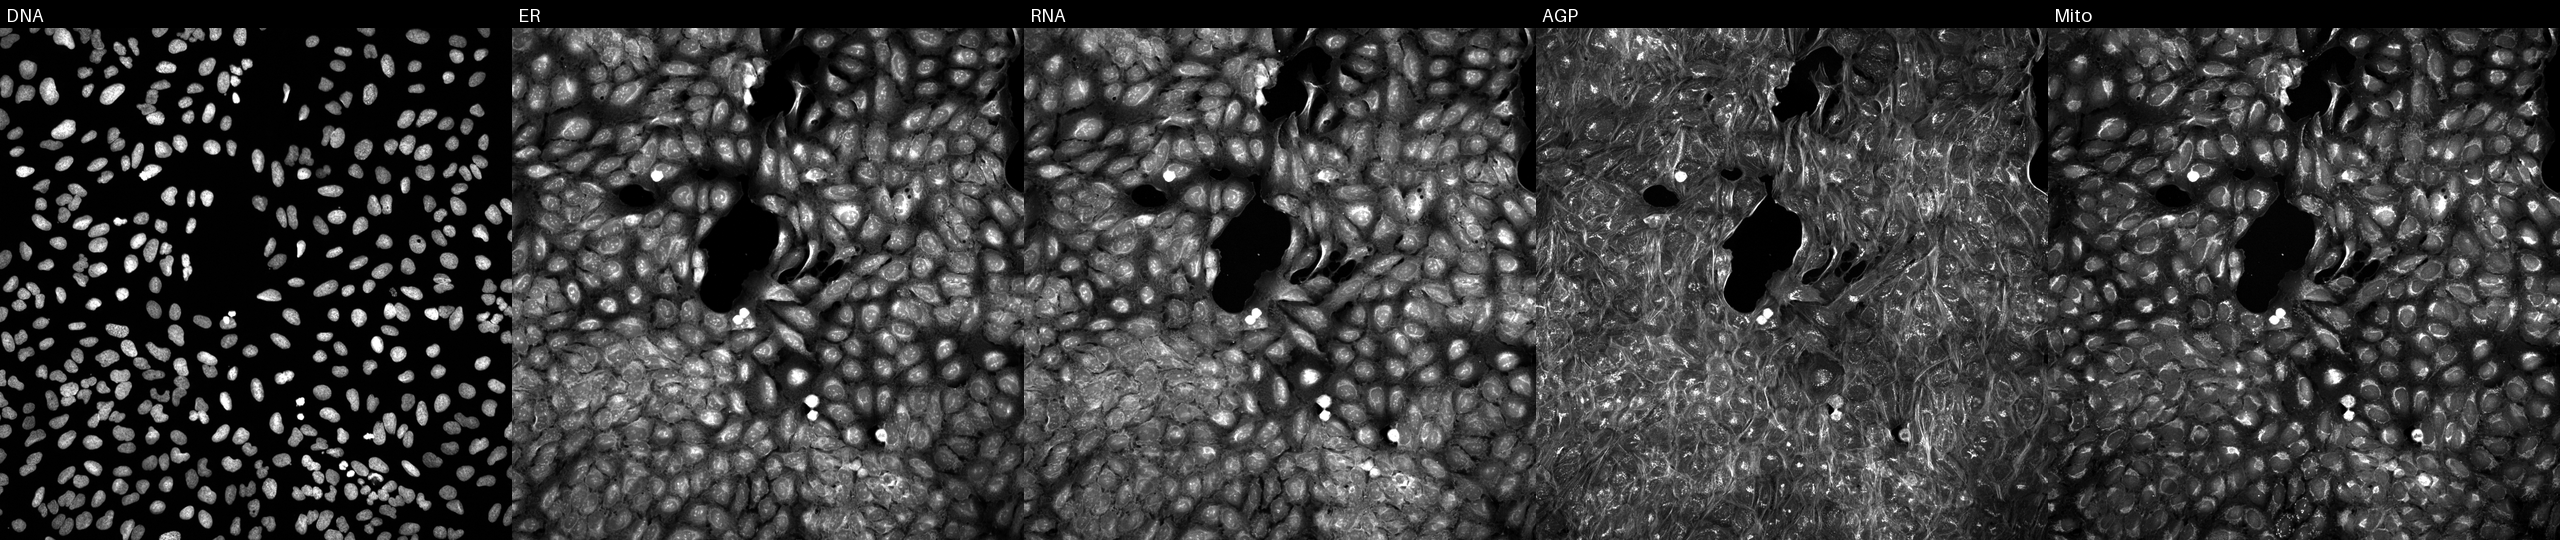
U2OS cells, Cell Painting assay, perturbed with a small-molecule compound (InChIKey VCUMHQQHVGZCTQ-UHFFFAOYSA-N) (JUMP id JCP2022_093119). The five panels, left to right, show DNA (nuclei); ER (endoplasmic reticulum); RNA (nucleoli and cytoplasmic RNA); AGP (actin cytoskeleton, Golgi, and plasma membrane); Mito (mitochondria). Each panel is percentile-stretched 16-bit fluorescence. Source 5, plate APTJUM106, well G22.